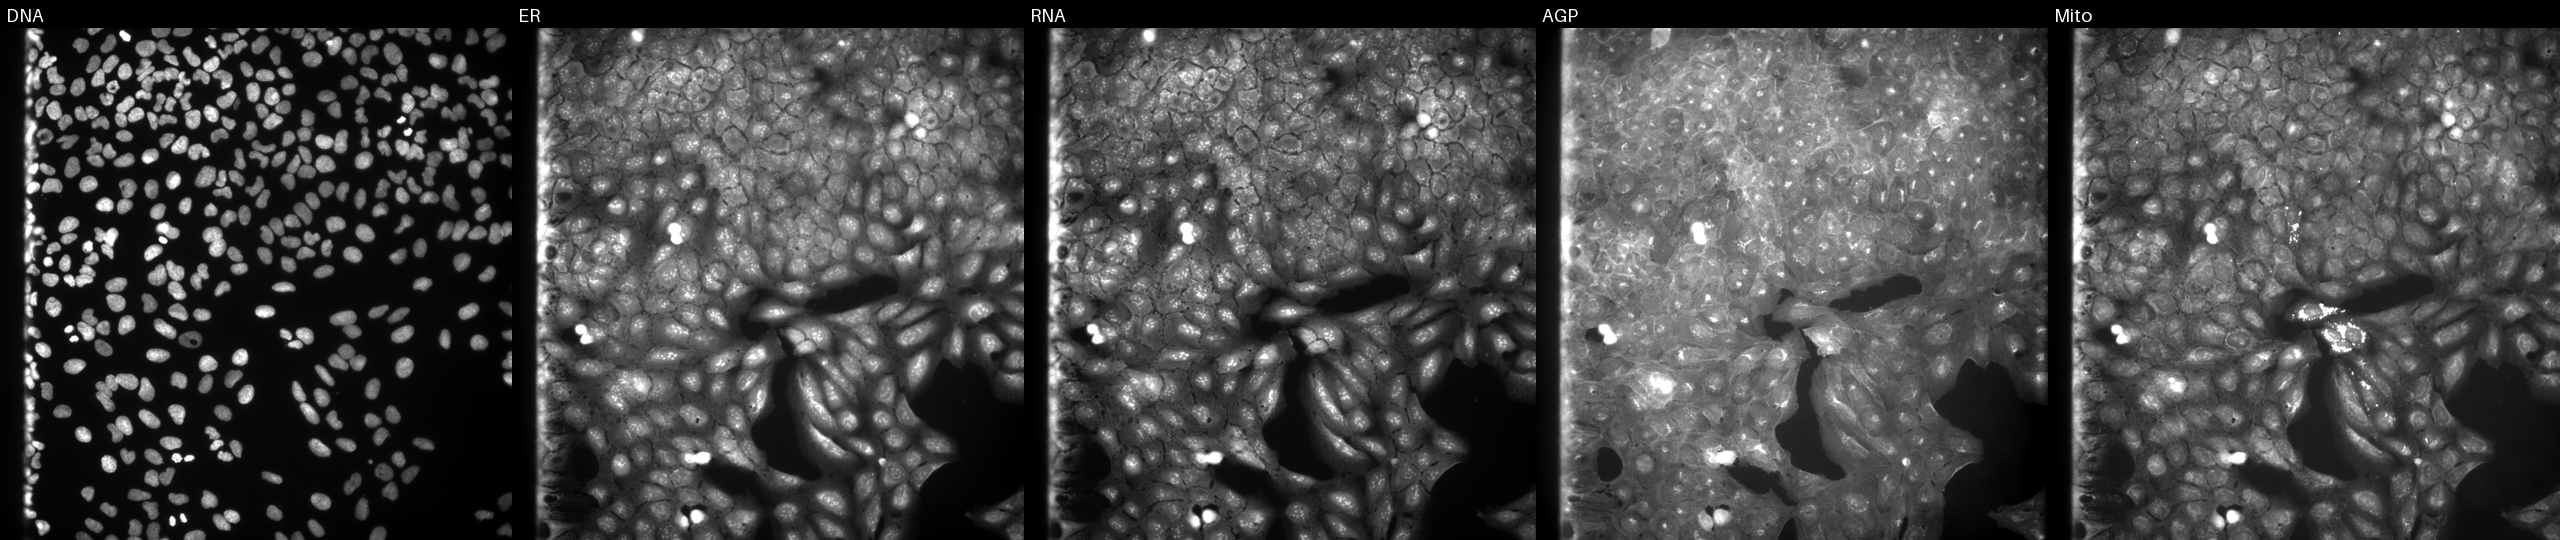
JUMP Cell Painting — COMPOUND plate. U2OS cells perturbed with a small-molecule compound (InChIKey VRWKNSJDJXLRBY-UHFFFAOYSA-N) [SMILES: CC(=O)c1c(C)n(C)c2ccc(OC(=O)c3ccc([N+](=O)[O-])cc3)cc12] (JUMP id JCP2022_095893). Panels show, left to right, DNA, ER, RNA, AGP, and Mito.